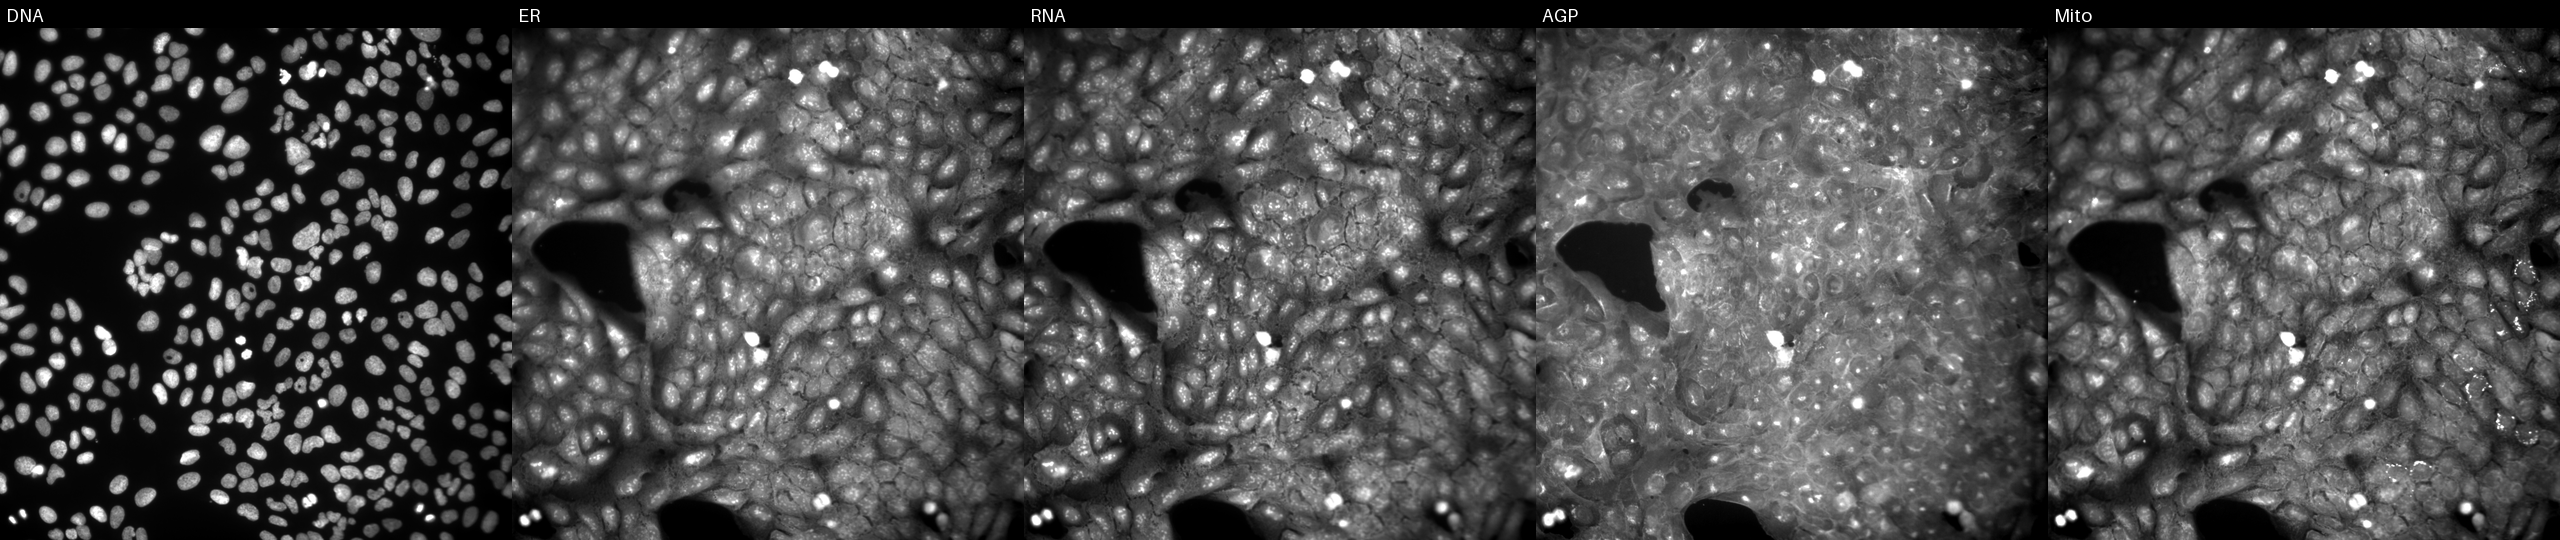
Five-channel Cell Painting image of U2OS cells exposed to a small-molecule compound (InChIKey CAQBSYMXCGBEHR-UHFFFAOYSA-N). The five panels, left to right, show Hoechst 33342, concanavalin A, SYTO 14, phalloidin and WGA, MitoTracker.